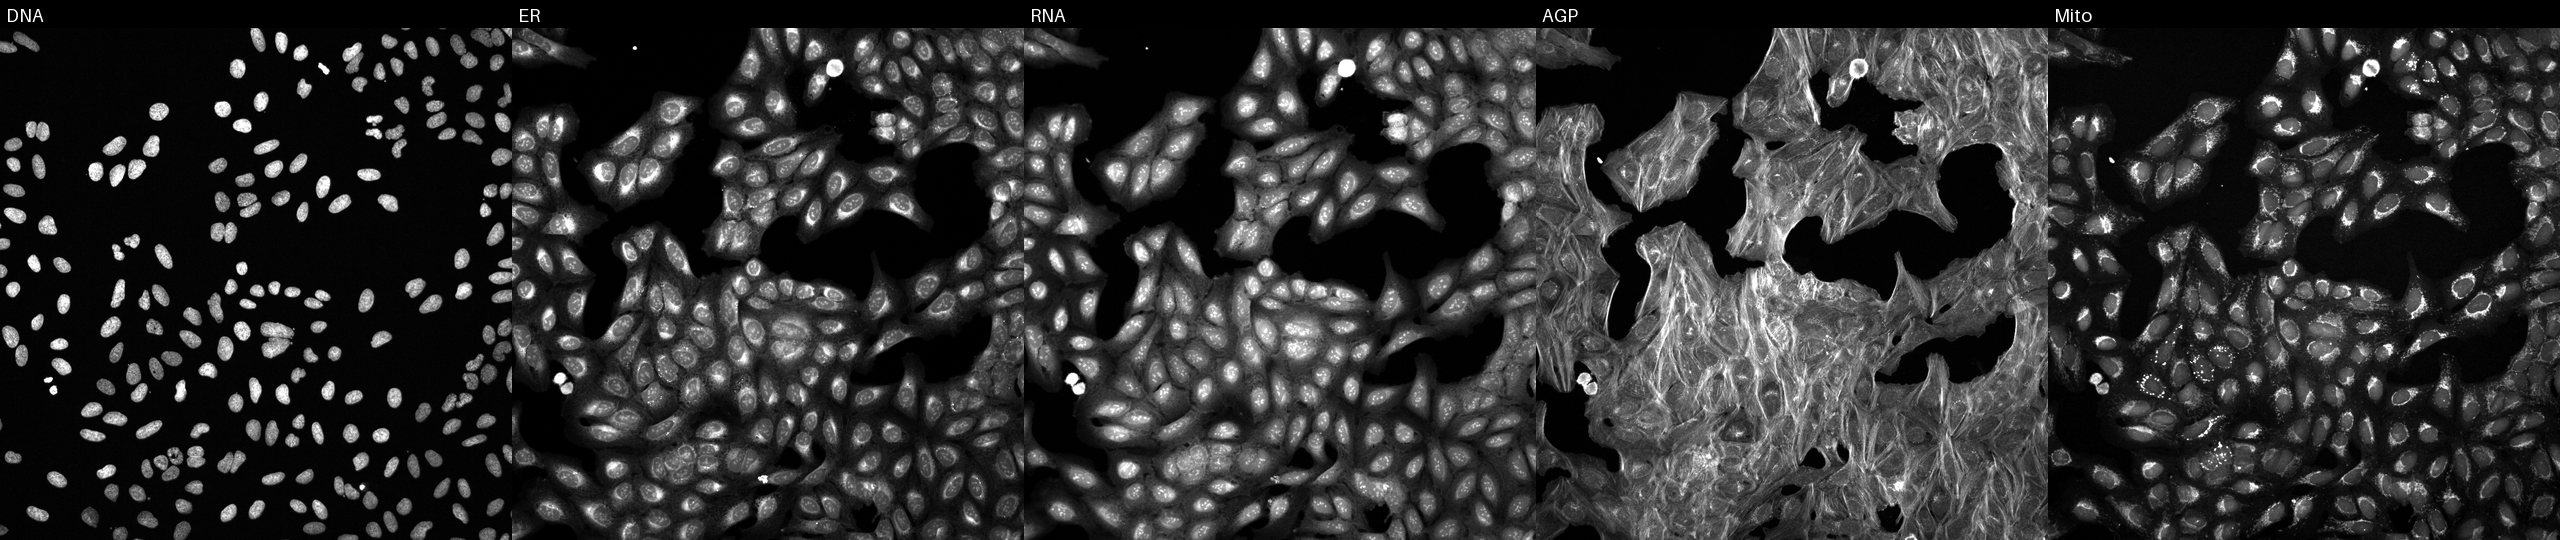
U2OS cells, Cell Painting assay, exposed to a small-molecule compound. From left to right: Hoechst 33342, concanavalin A, SYTO 14, phalloidin and WGA, MitoTracker. Each panel is percentile-stretched 16-bit fluorescence.